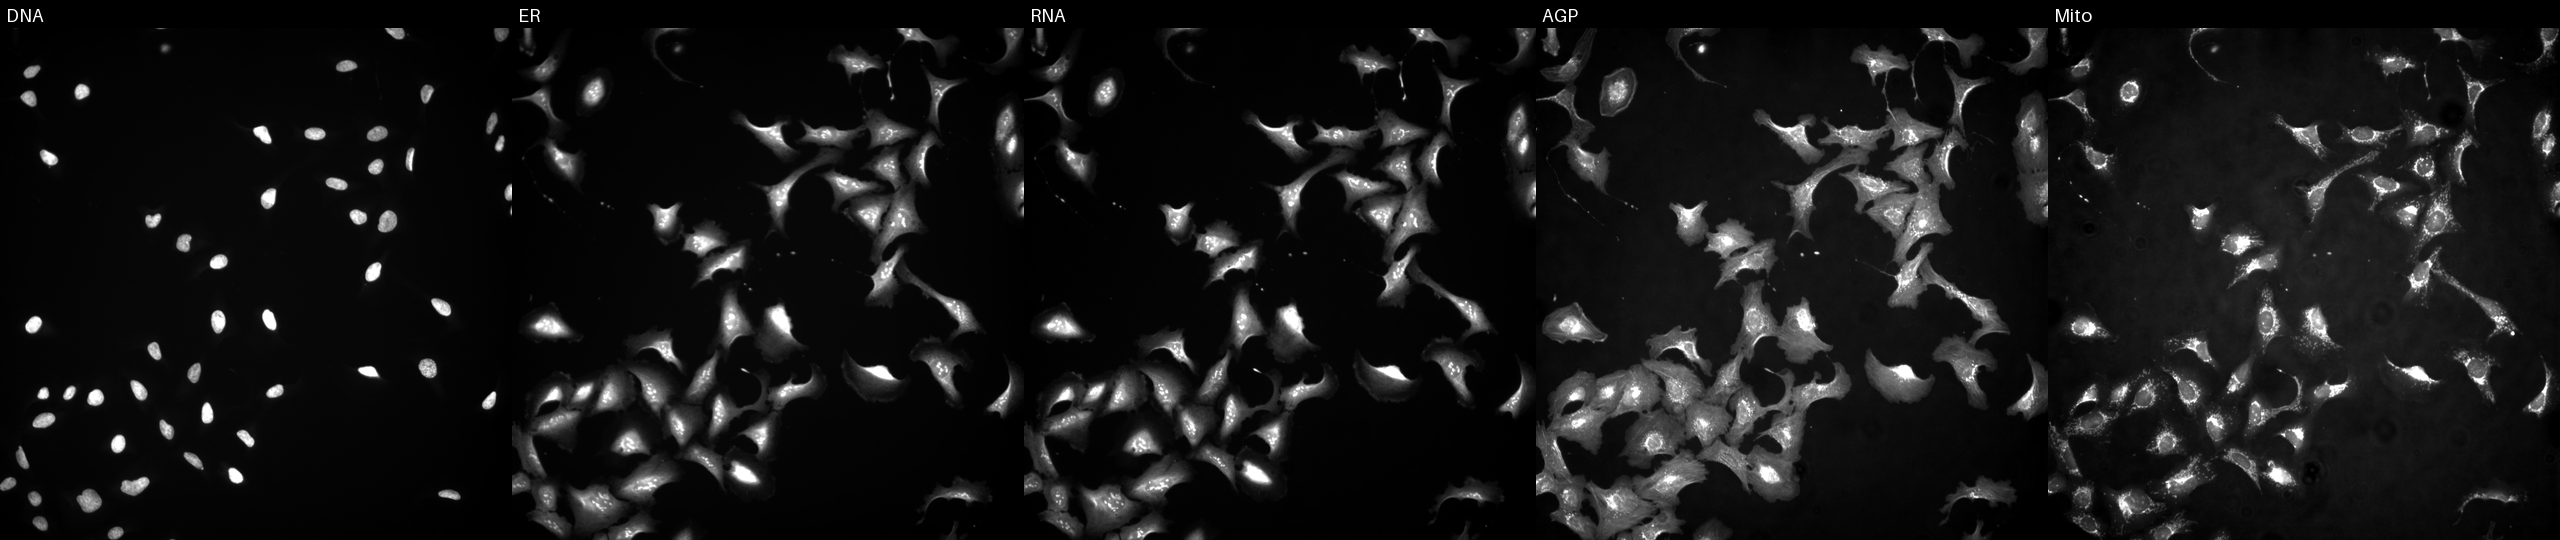
Channels (left→right): DNA (nuclei); ER (endoplasmic reticulum); RNA (nucleoli and cytoplasmic RNA); AGP (actin cytoskeleton, Golgi, and plasma membrane); Mito (mitochondria). U2OS osteosarcoma cells transduced with an ORF construct for ZNF792. Cell Painting assay, JUMP-CP dataset.